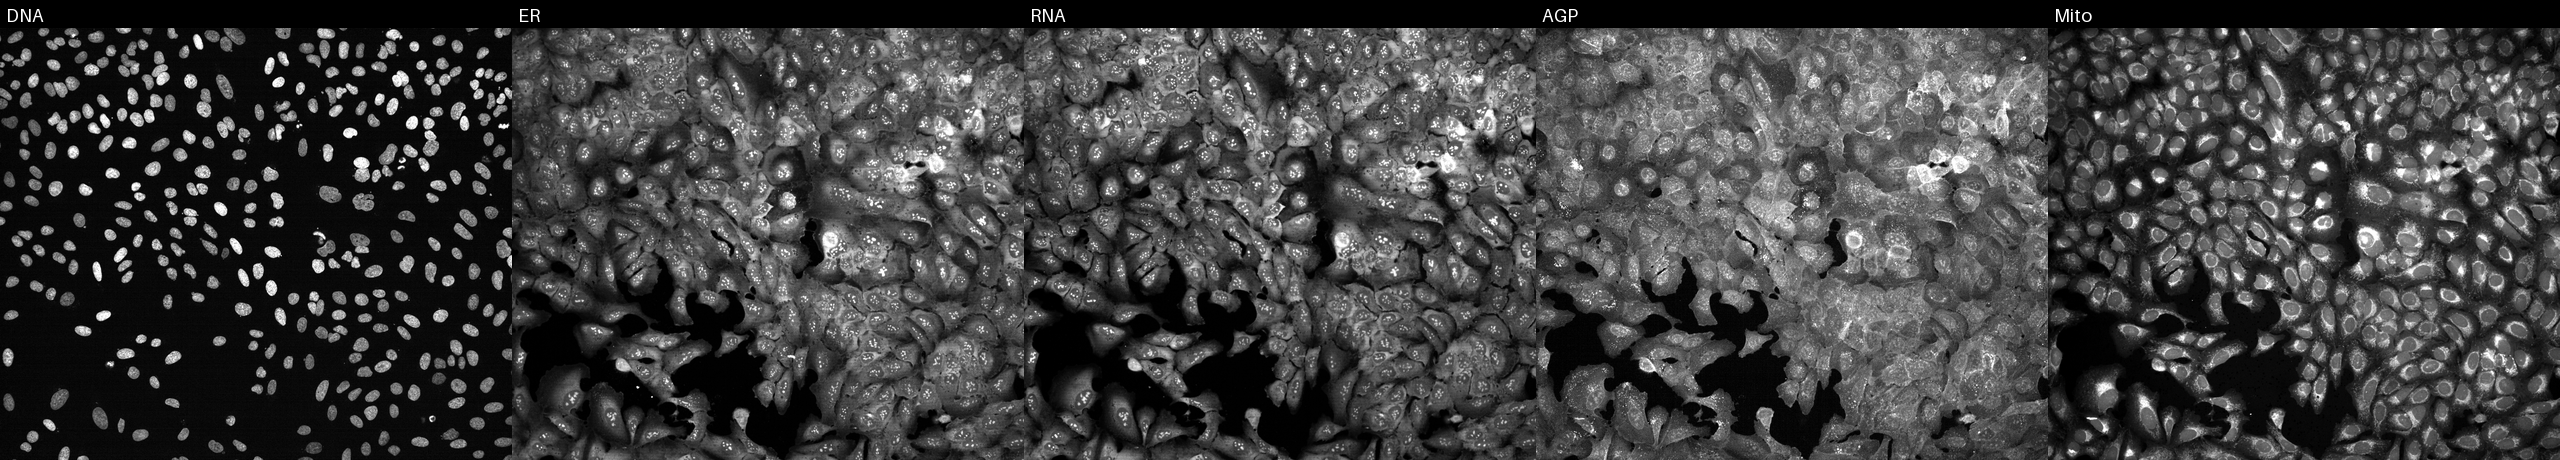
U2OS cells, Cell Painting assay, following CRISPR knockout of TLR5. The five panels, left to right, show DNA (nuclei); ER (endoplasmic reticulum); RNA (nucleoli and cytoplasmic RNA); AGP (actin cytoskeleton, Golgi, and plasma membrane); Mito (mitochondria). Each panel is percentile-stretched 16-bit fluorescence.